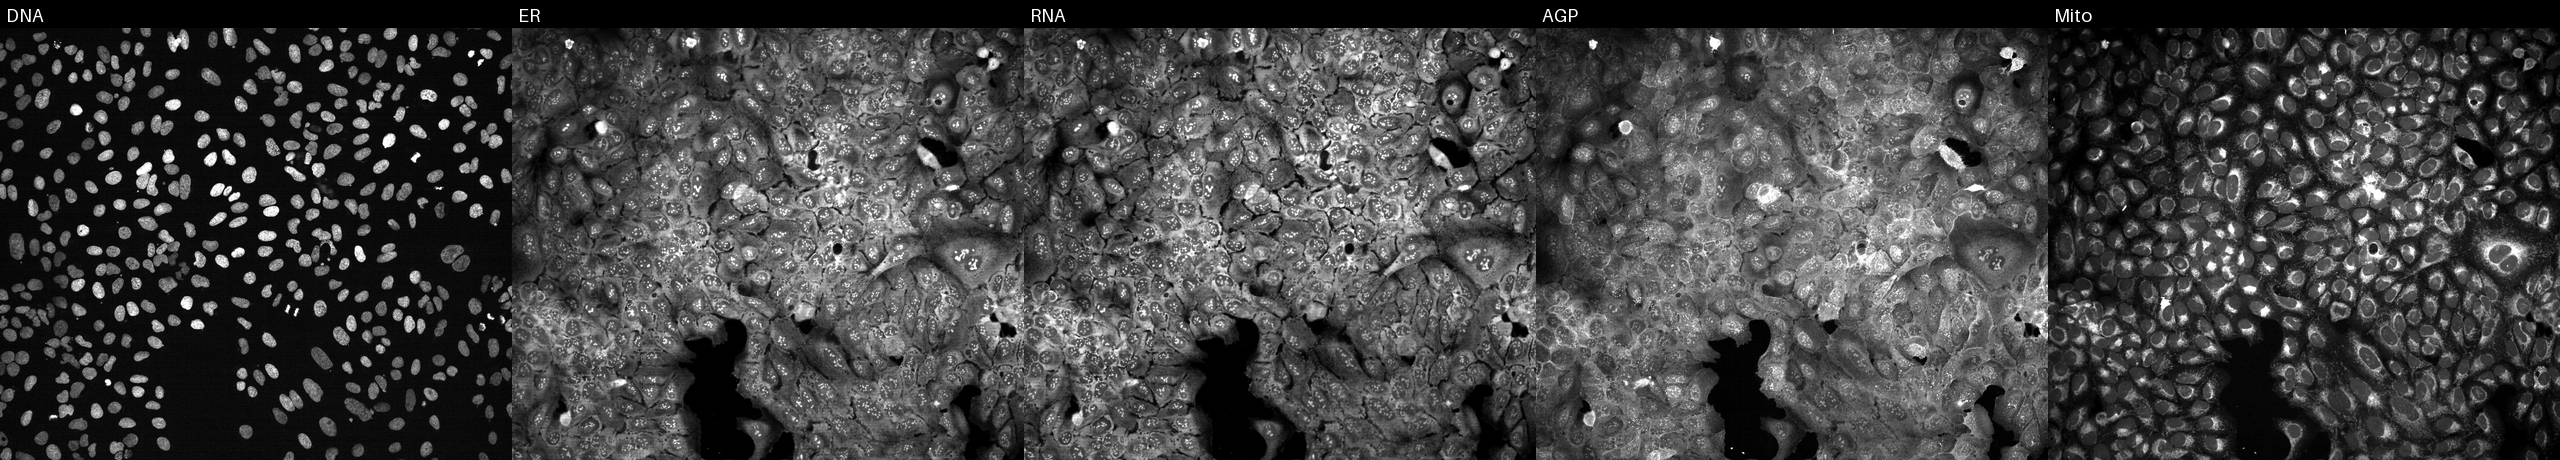
Channels (left→right): DNA, ER, RNA, AGP, and Mito. U2OS osteosarcoma cells CRISPR-edited to disrupt IL1RL1. Cell Painting assay, JUMP-CP dataset.